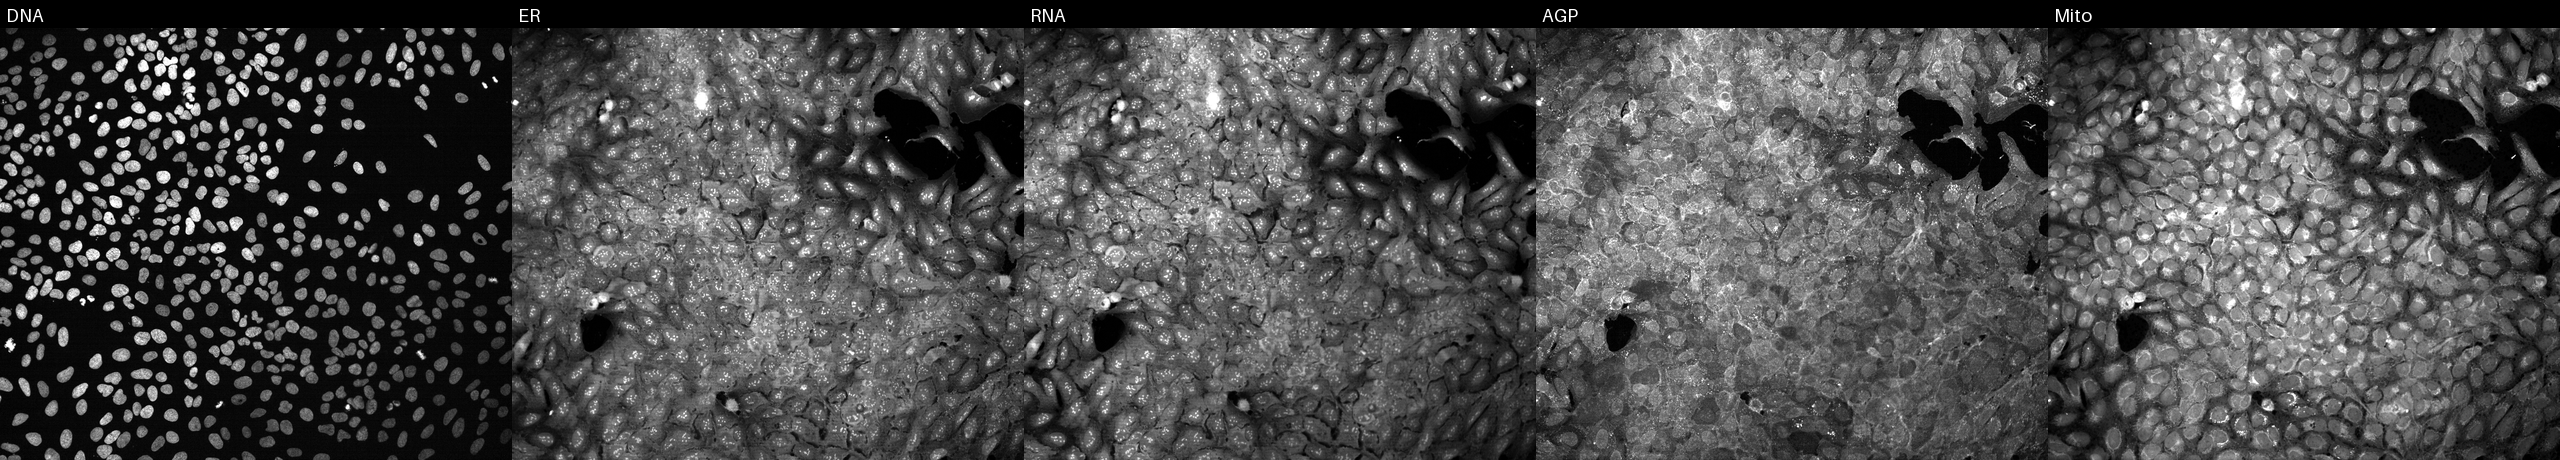
U2OS cells, Cell Painting assay, exposed to the positive-control compound dexamethasone. Panels show, left to right, DNA, ER, RNA, AGP, and Mito. Each panel is percentile-stretched 16-bit fluorescence.